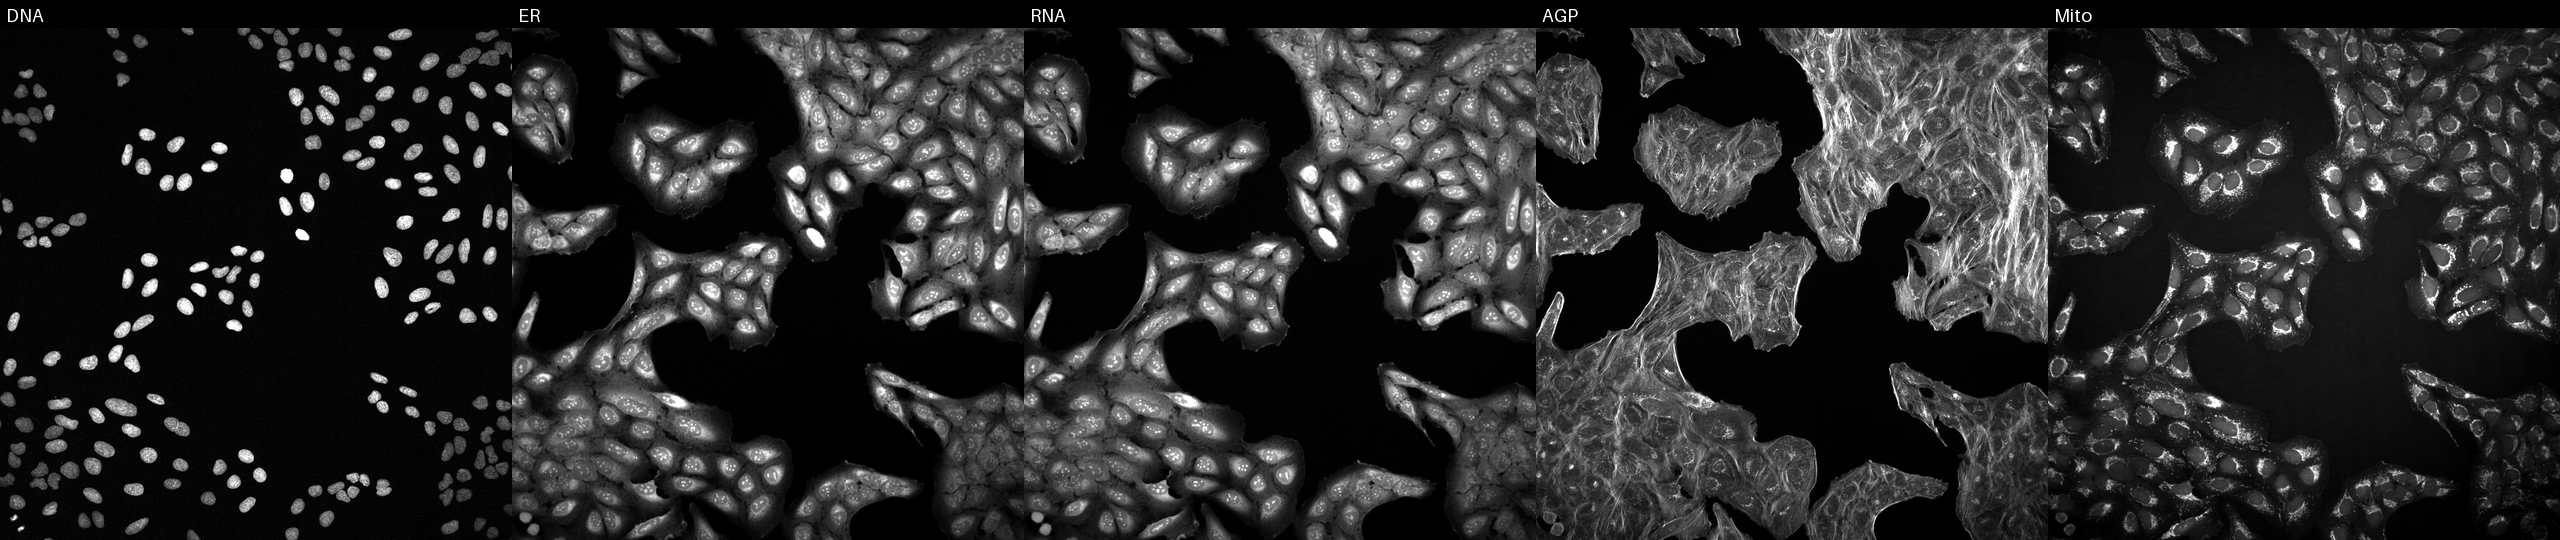
Five-channel Cell Painting image of U2OS cells with an unidentified perturbation (not annotated in JUMP metadata). From left to right: DNA (nuclei); ER (endoplasmic reticulum); RNA (nucleoli and cytoplasmic RNA); AGP (actin cytoskeleton, Golgi, and plasma membrane); Mito (mitochondria). Source 2, plate 1053601763, well P17.